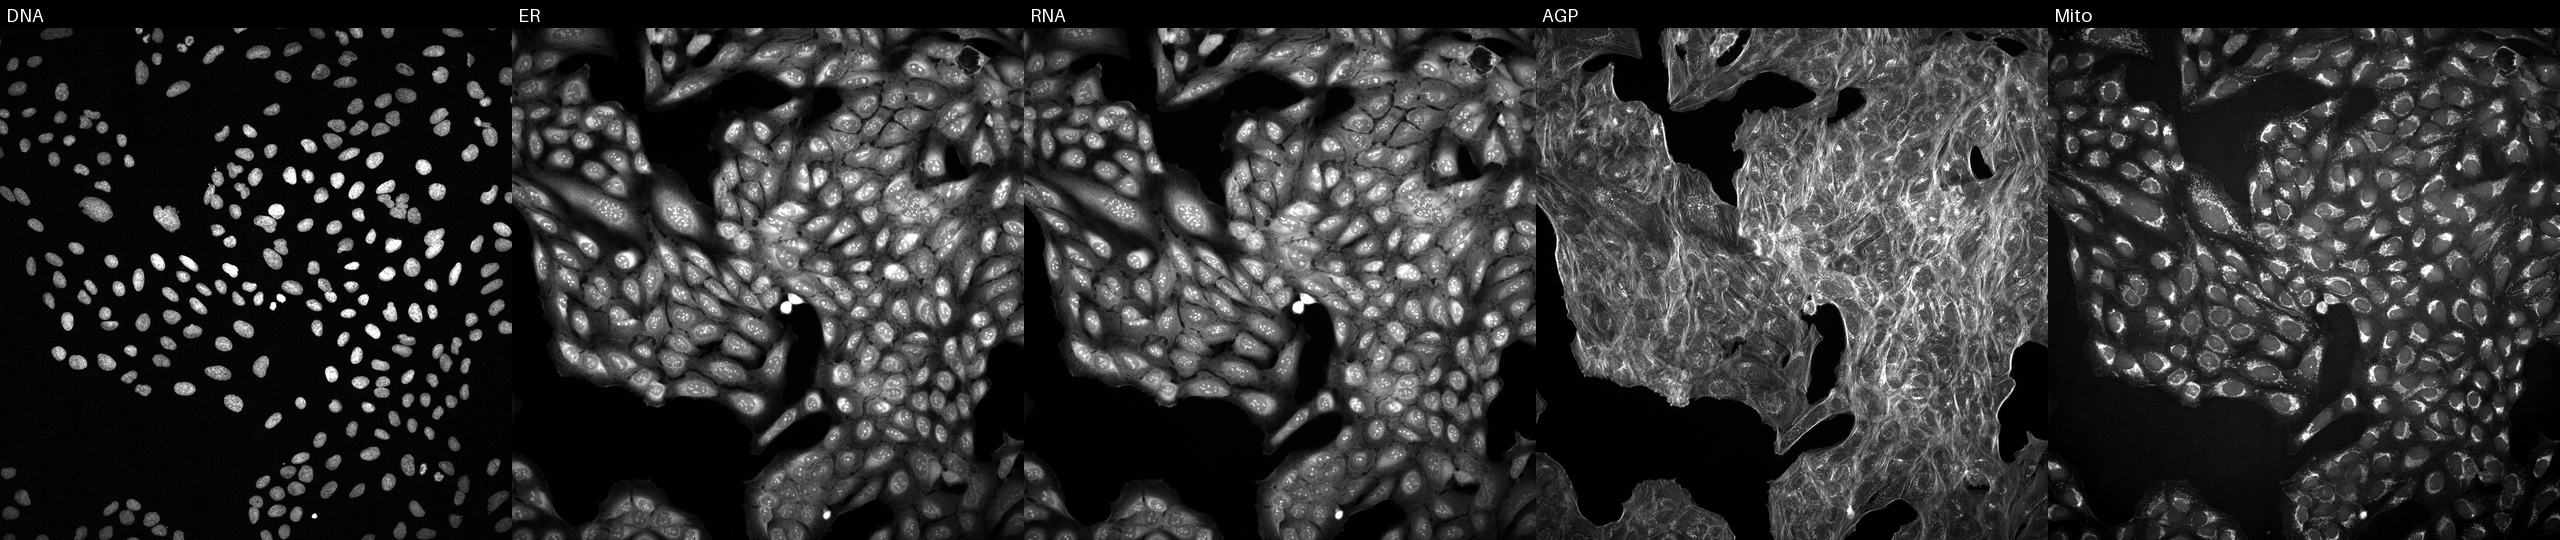
Channels (left→right): DNA, ER, RNA, AGP, and Mito. U2OS osteosarcoma cells with an unidentified perturbation (not annotated in JUMP metadata). Cell Painting assay, JUMP-CP dataset.